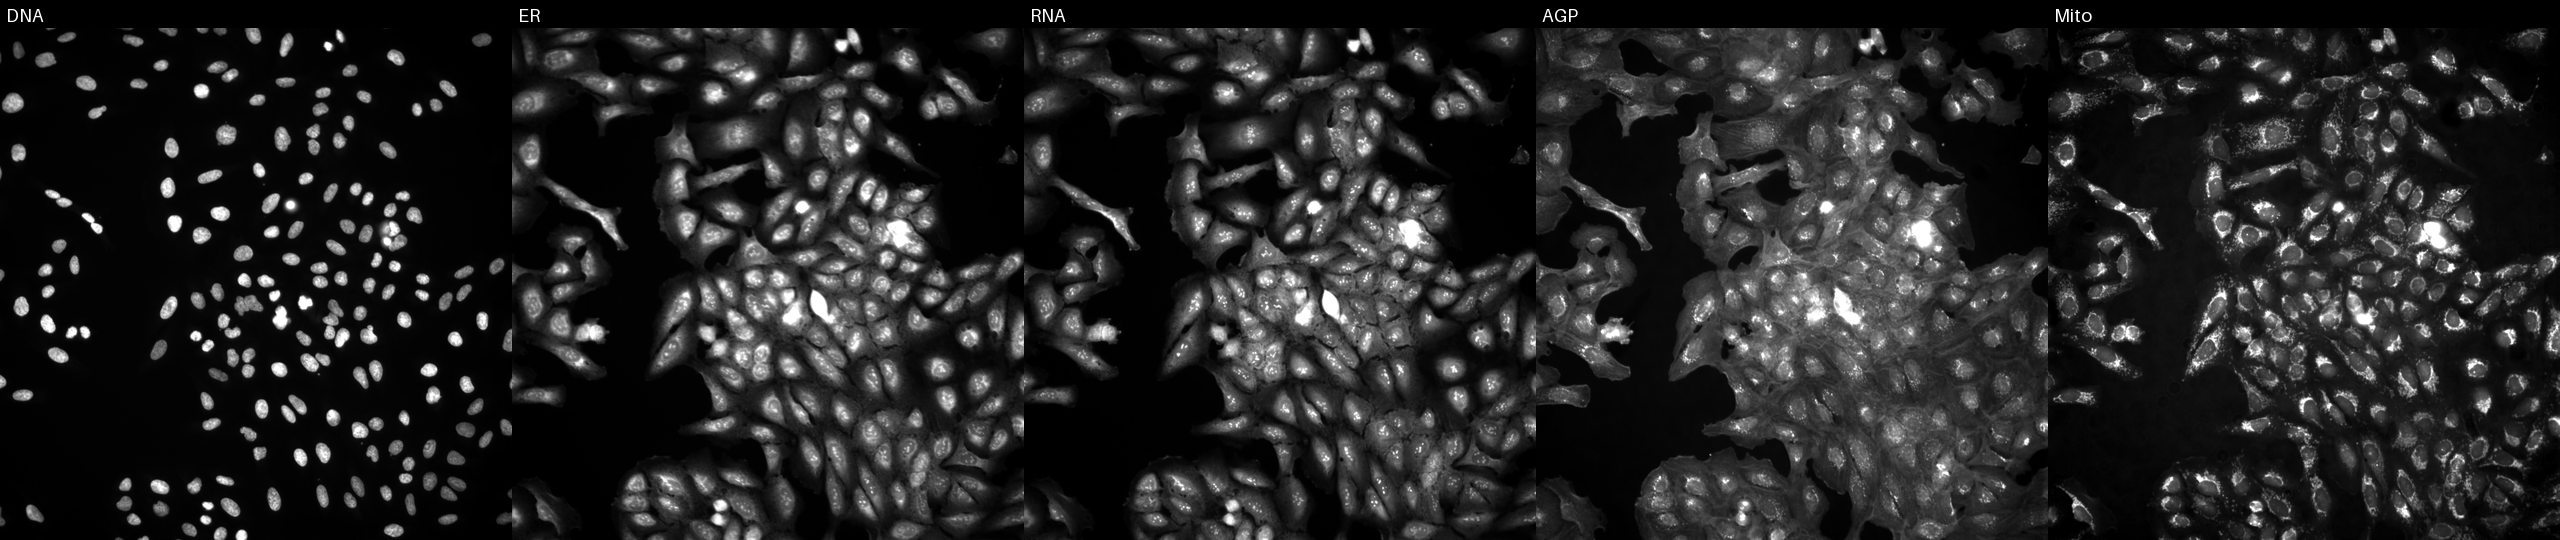
From left to right: DNA (nuclei); ER (endoplasmic reticulum); RNA (nucleoli and cytoplasmic RNA); AGP (actin cytoskeleton, Golgi, and plasma membrane); Mito (mitochondria). U2OS osteosarcoma cells in an empty control well (no perturbation). Cell Painting assay, JUMP-CP dataset. Source 4, plate BR00124793, well I06.